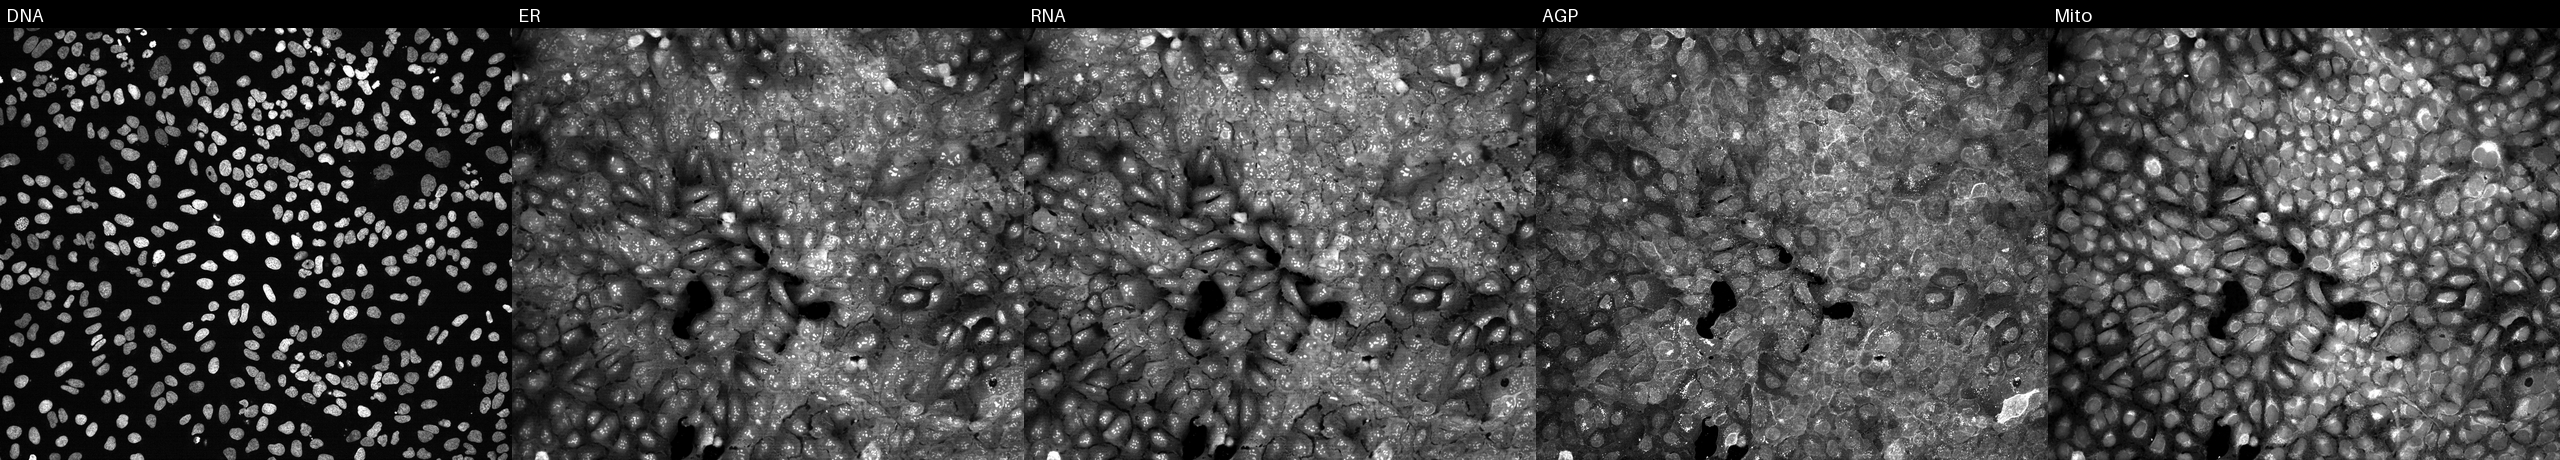
Five-channel Cell Painting image of U2OS cells with PAM knocked out by CRISPR (JUMP id JCP2022_804898). Panels show, left to right, Hoechst 33342, concanavalin A, SYTO 14, phalloidin and WGA, MitoTracker.